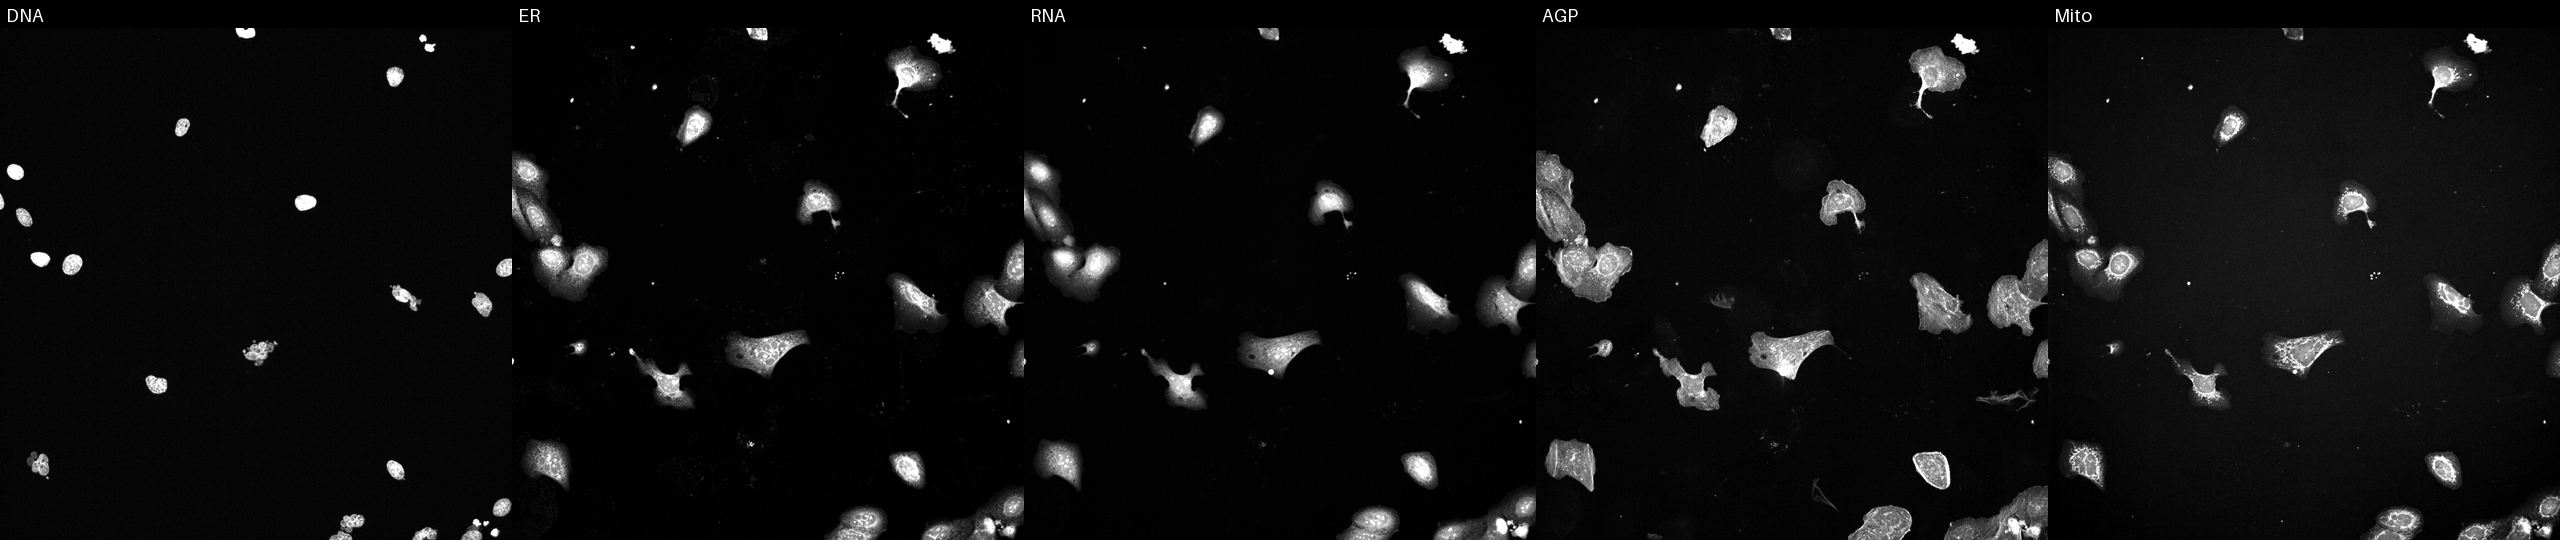
Five-channel Cell Painting image of U2OS cells treated with a small-molecule compound. Channels (left→right): DNA, ER, RNA, AGP, and Mito. Source 6, plate 110000294901, well G14.